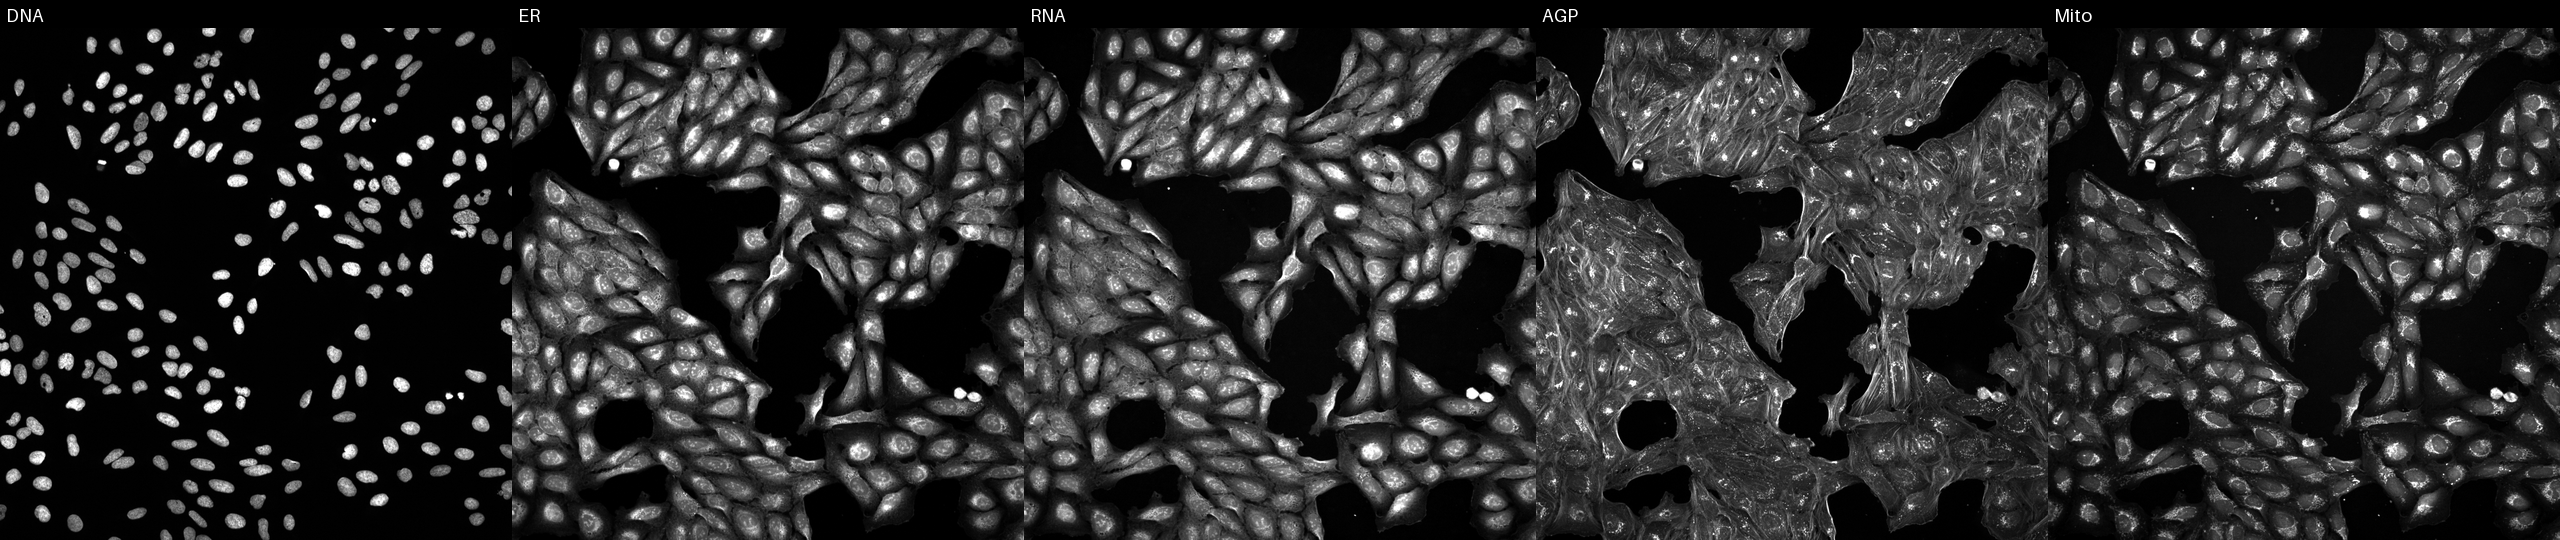
U2OS cells, Cell Painting assay, exposed to a small-molecule compound (JUMP id JCP2022_113710). From left to right: Hoechst 33342, concanavalin A, SYTO 14, phalloidin and WGA, MitoTracker. Each panel is percentile-stretched 16-bit fluorescence. Source 5, plate ACPJUM032, well C18.